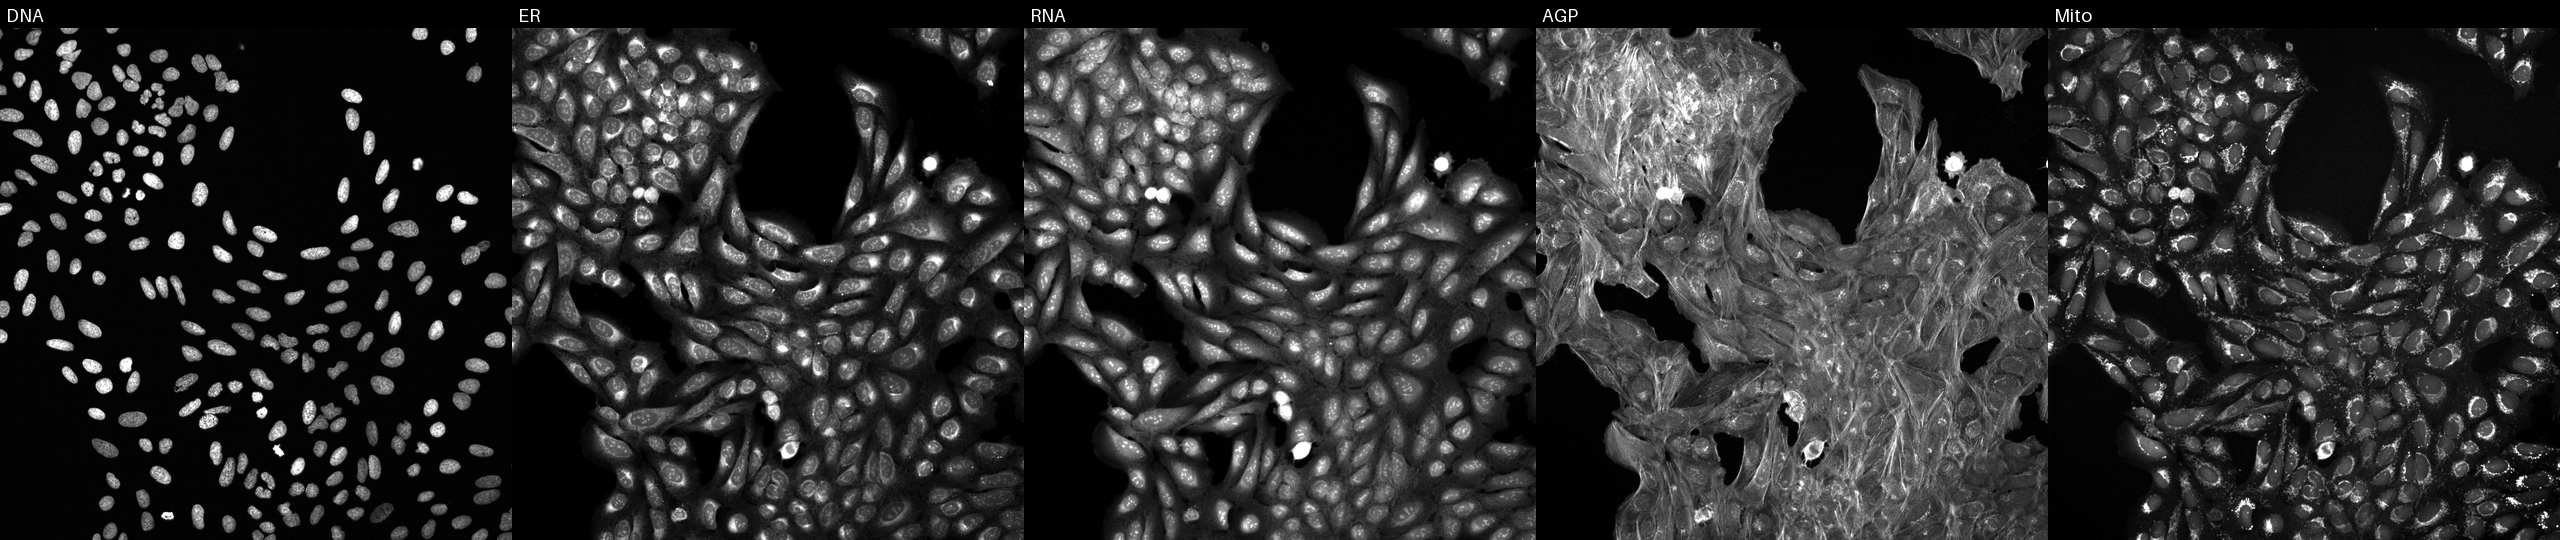
U2OS cells, Cell Painting assay, treated with DMSO vehicle only (negative control). The five panels, left to right, show DNA (nuclei); ER (endoplasmic reticulum); RNA (nucleoli and cytoplasmic RNA); AGP (actin cytoskeleton, Golgi, and plasma membrane); Mito (mitochondria). Each panel is percentile-stretched 16-bit fluorescence.